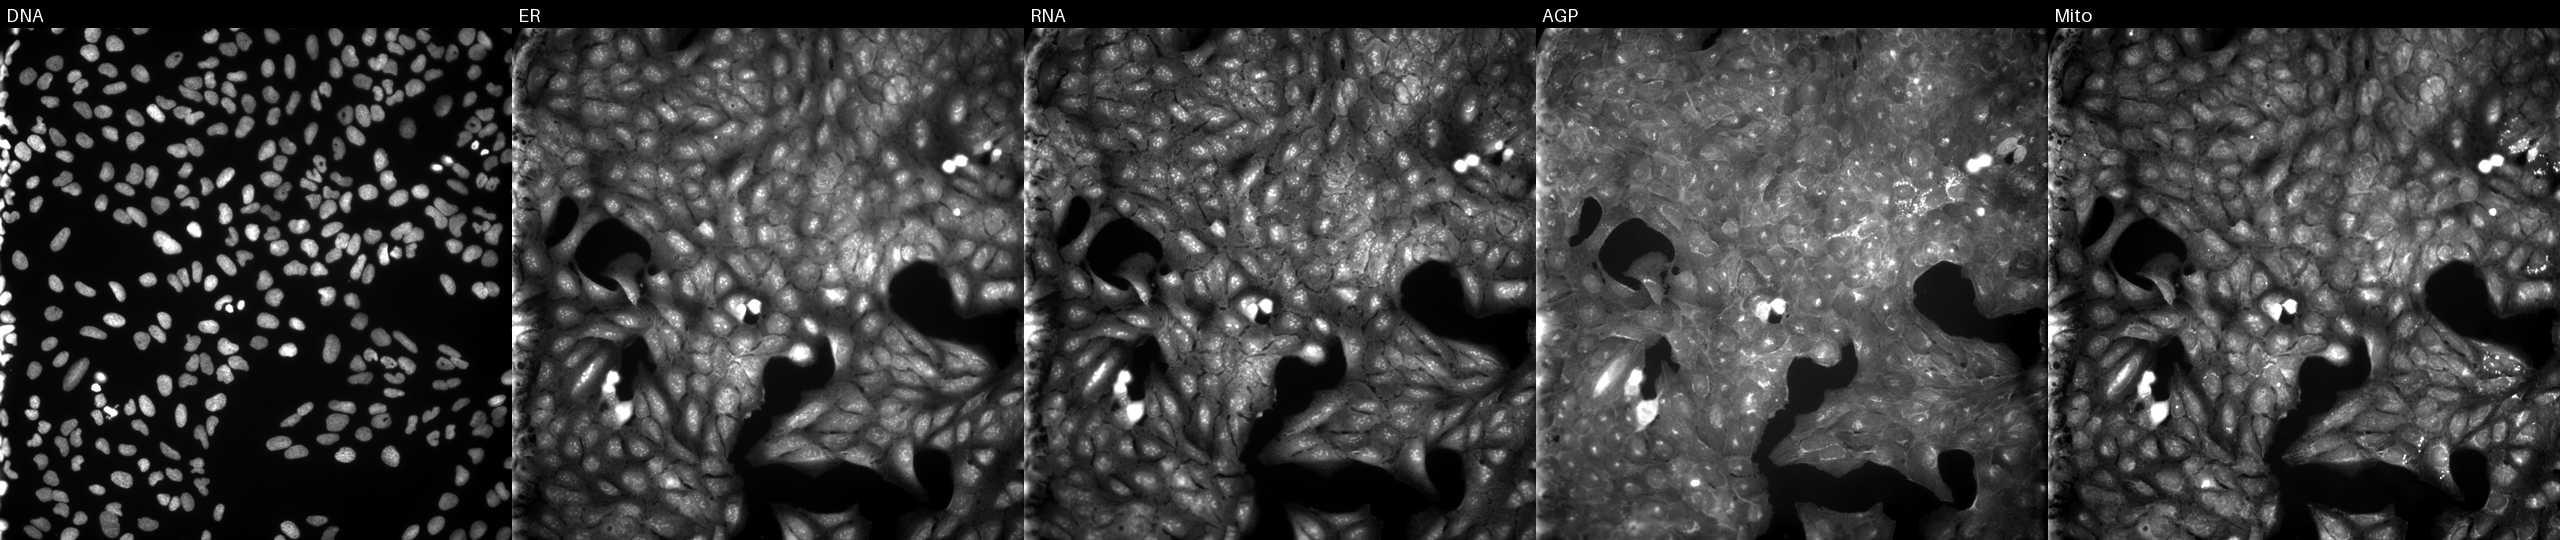
From left to right: DNA (nuclei); ER (endoplasmic reticulum); RNA (nucleoli and cytoplasmic RNA); AGP (actin cytoskeleton, Golgi, and plasma membrane); Mito (mitochondria). U2OS osteosarcoma cells exposed to a small-molecule compound (InChIKey MFAVIDJURXQHIW-UHFFFAOYSA-N) (JUMP id JCP2022_053717). Cell Painting assay, JUMP-CP dataset.